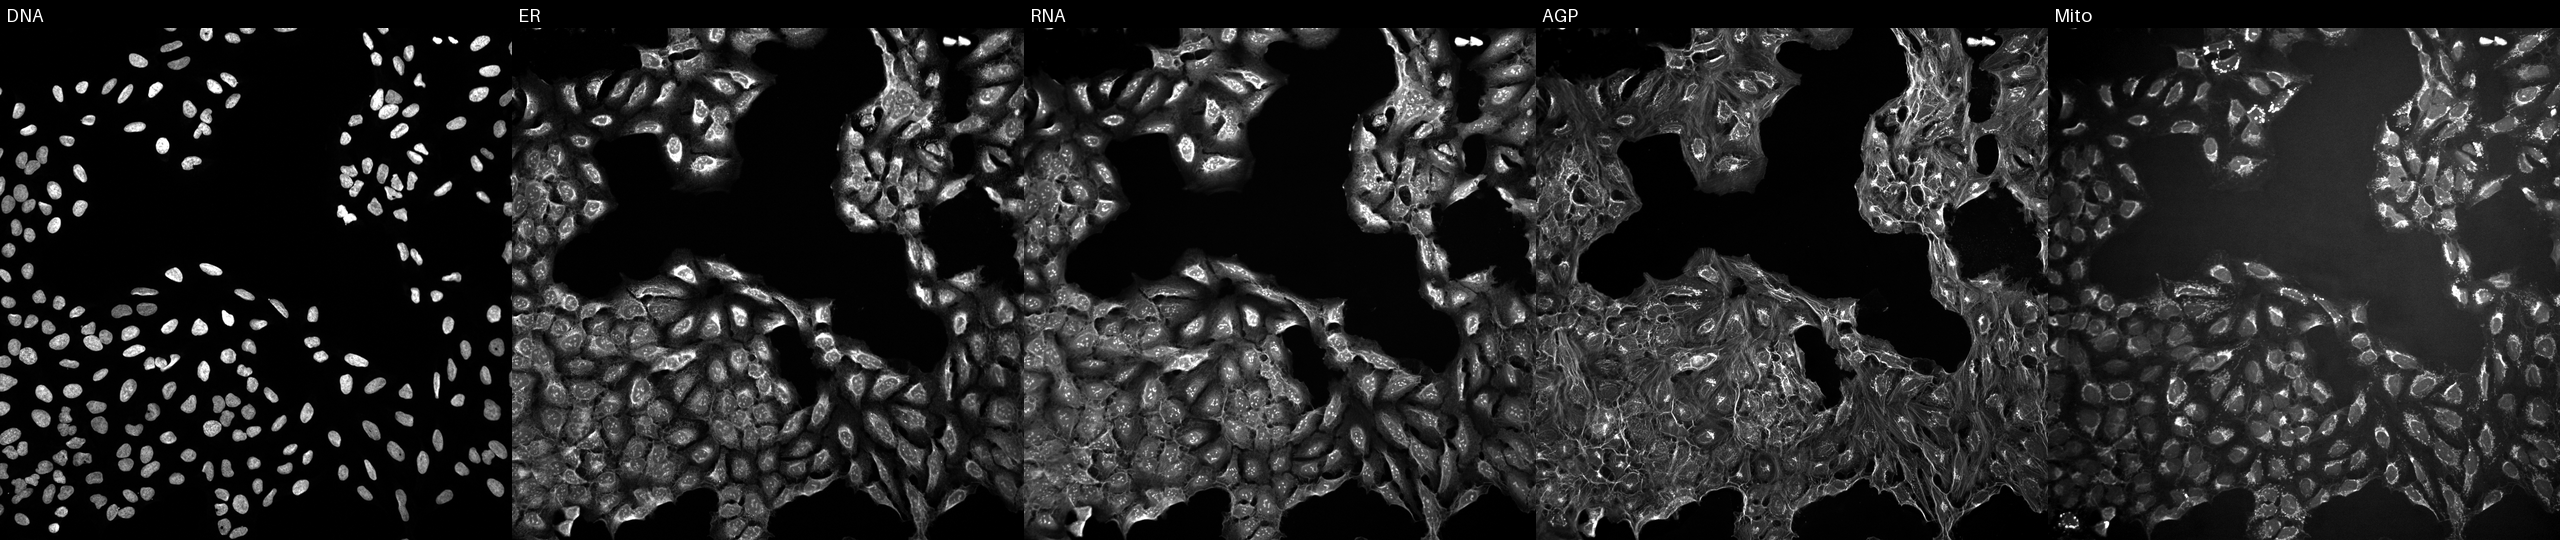
JUMP Cell Painting — COMPOUND plate. U2OS cells exposed to a small-molecule compound (InChIKey FDDDDRVKMUPHMT-UHFFFAOYSA-N). Panels show, left to right, Hoechst 33342, concanavalin A, SYTO 14, phalloidin and WGA, MitoTracker. Source 10, plate Dest210531-152324, well A22.